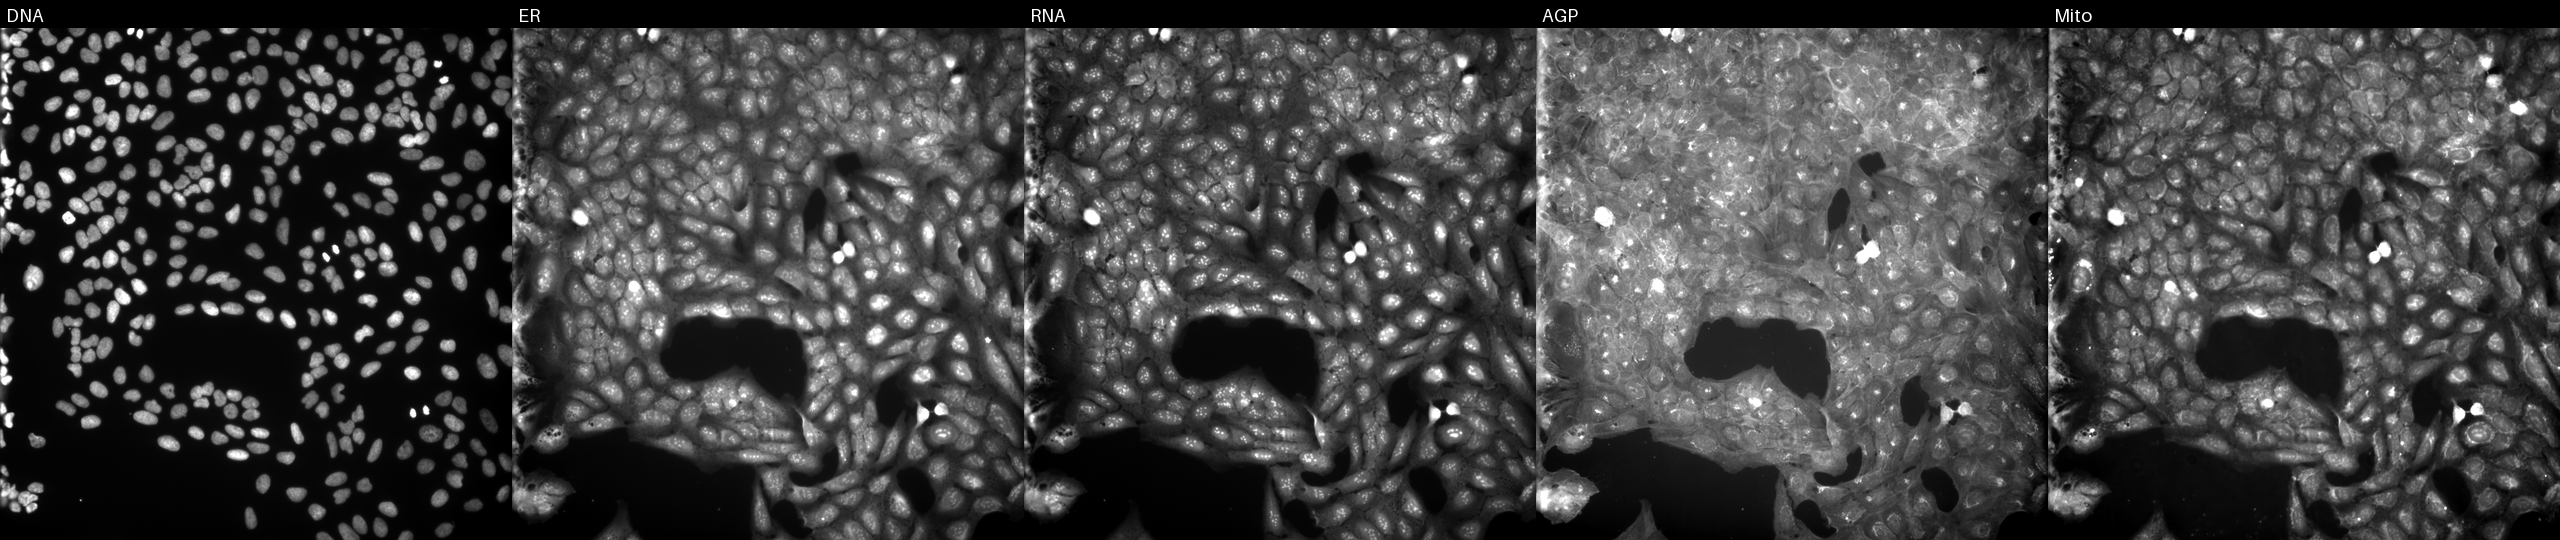
This image strip shows the five Cell Painting channels for a single field of U2OS cells treated with a small-molecule compound (InChIKey CLGYTJGIIYMRDL-UHFFFAOYSA-N) (JUMP id JCP2022_011864). Panels show, left to right, DNA, ER, RNA, AGP, and Mito.